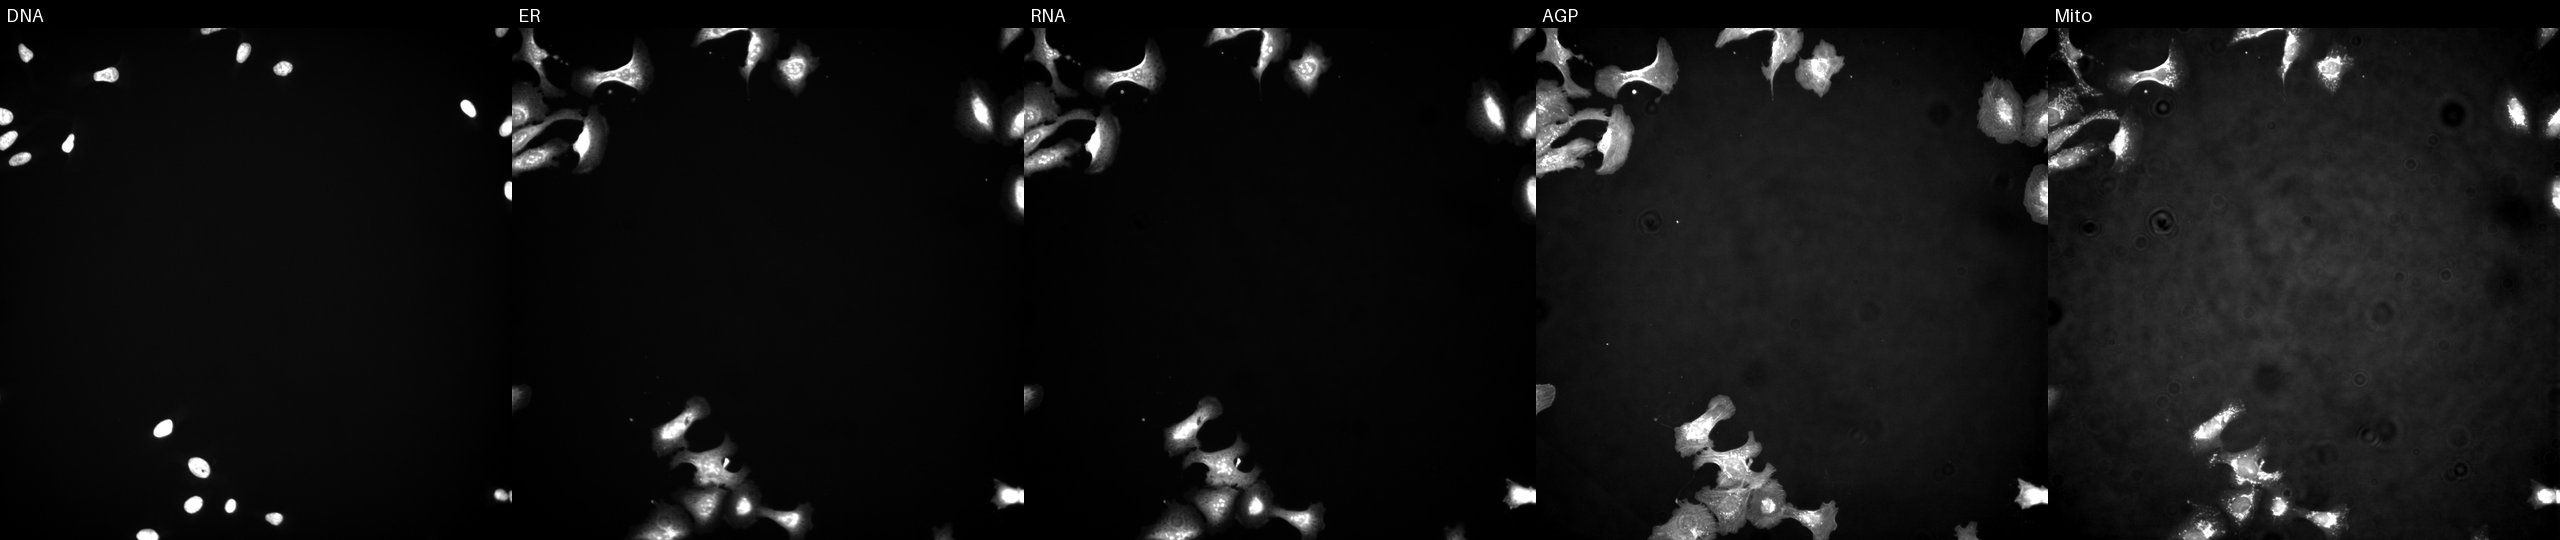
The five panels, left to right, show DNA (nuclei); ER (endoplasmic reticulum); RNA (nucleoli and cytoplasmic RNA); AGP (actin cytoskeleton, Golgi, and plasma membrane); Mito (mitochondria). U2OS osteosarcoma cells transduced with an ORF construct for DCK (JUMP id JCP2022_913645). Cell Painting assay, JUMP-CP dataset. Source 4, plate BR00123945, well O12.